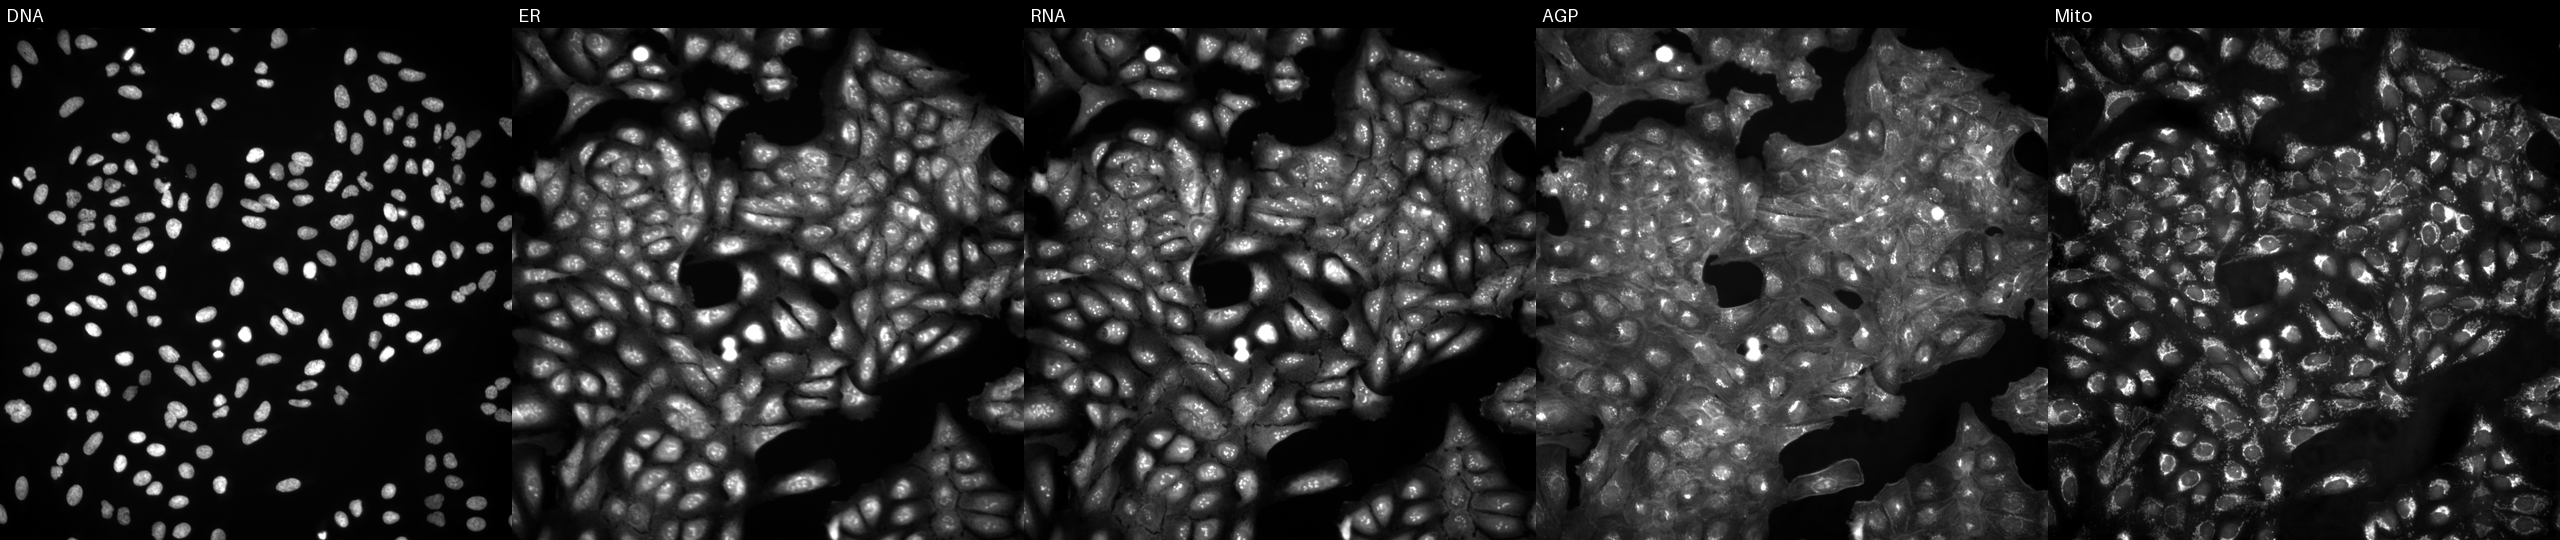
High-content fluorescence microscopy (Cell Painting). Cell line: U2OS. Perturbation: untreated (empty-well control). From left to right: Hoechst 33342, concanavalin A, SYTO 14, phalloidin and WGA, MitoTracker.